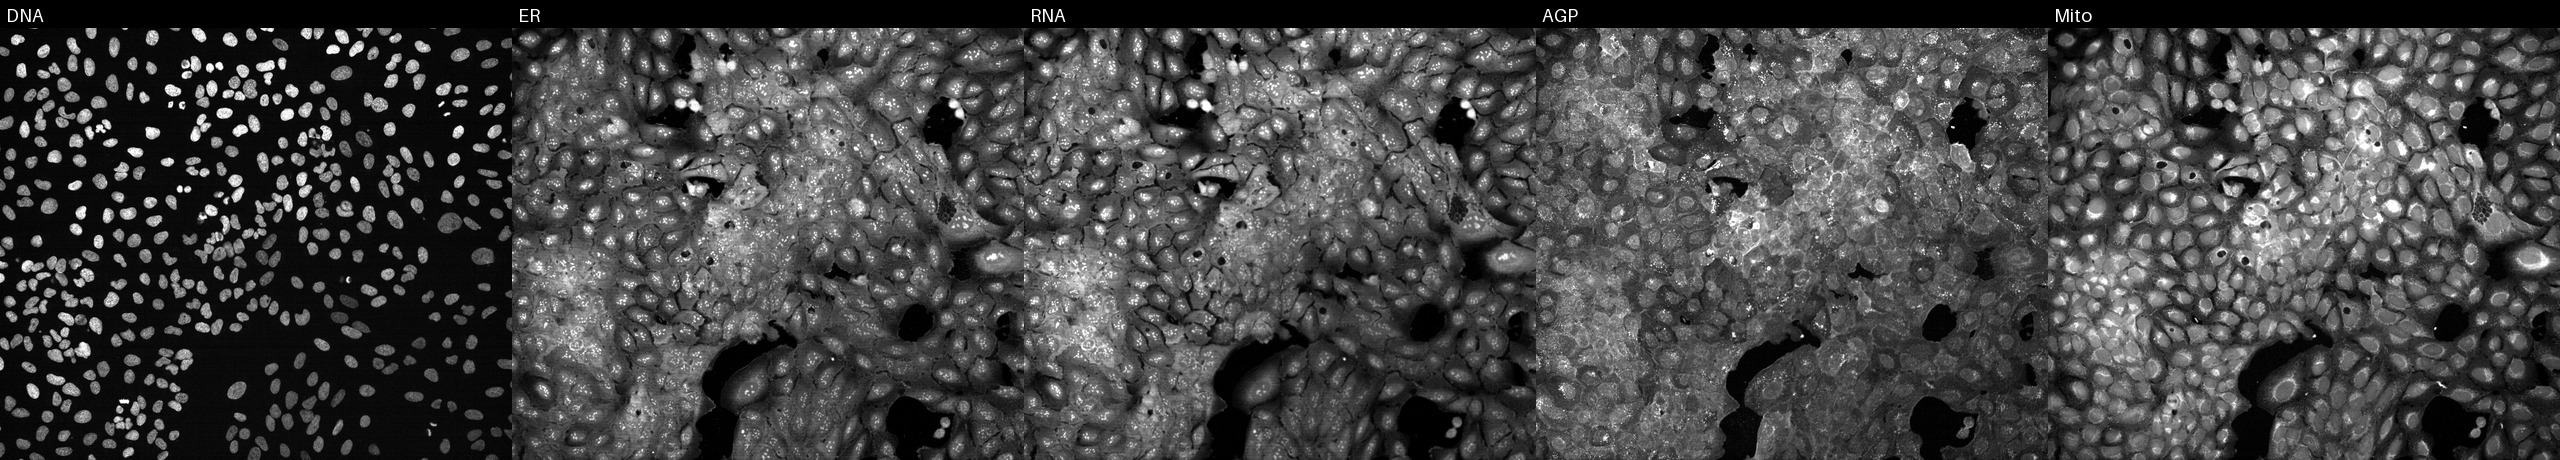
This image strip shows the five Cell Painting channels for a single field of U2OS cells with PLPPR2 knocked out by CRISPR (JUMP id JCP2022_805279). From left to right: DNA, ER, RNA, AGP, and Mito. Source 13, plate CP-CC9-R1-02, well I12.